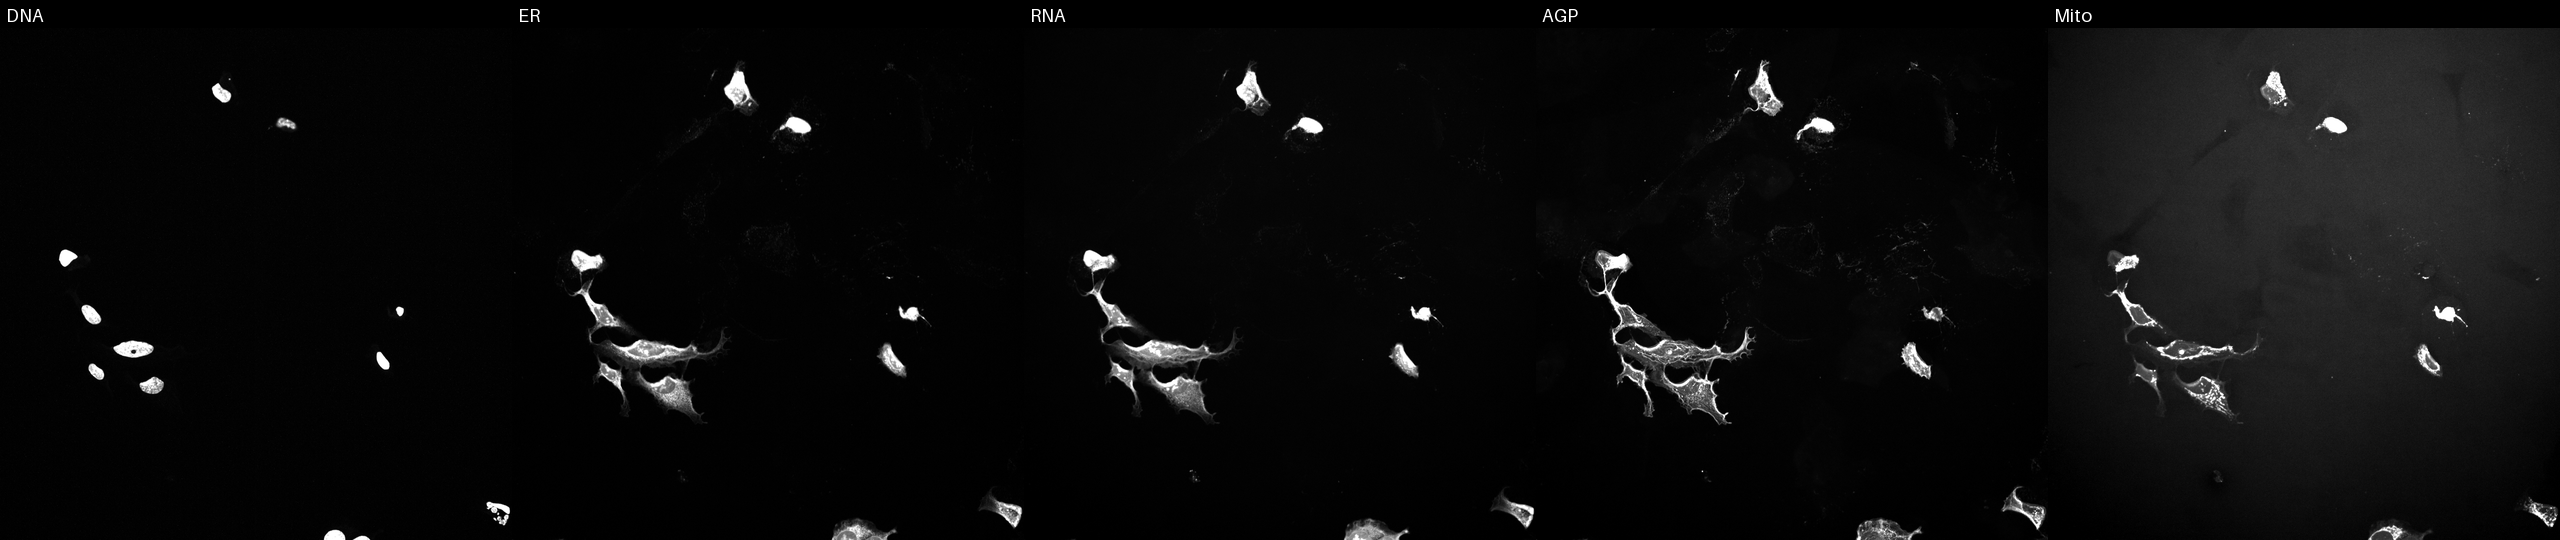
Five-channel Cell Painting image of U2OS cells perturbed with a small-molecule compound (JUMP id JCP2022_105442). Channels (left→right): DNA (nuclei); ER (endoplasmic reticulum); RNA (nucleoli and cytoplasmic RNA); AGP (actin cytoskeleton, Golgi, and plasma membrane); Mito (mitochondria). Source 10, plate Dest210726-160150, well D07.